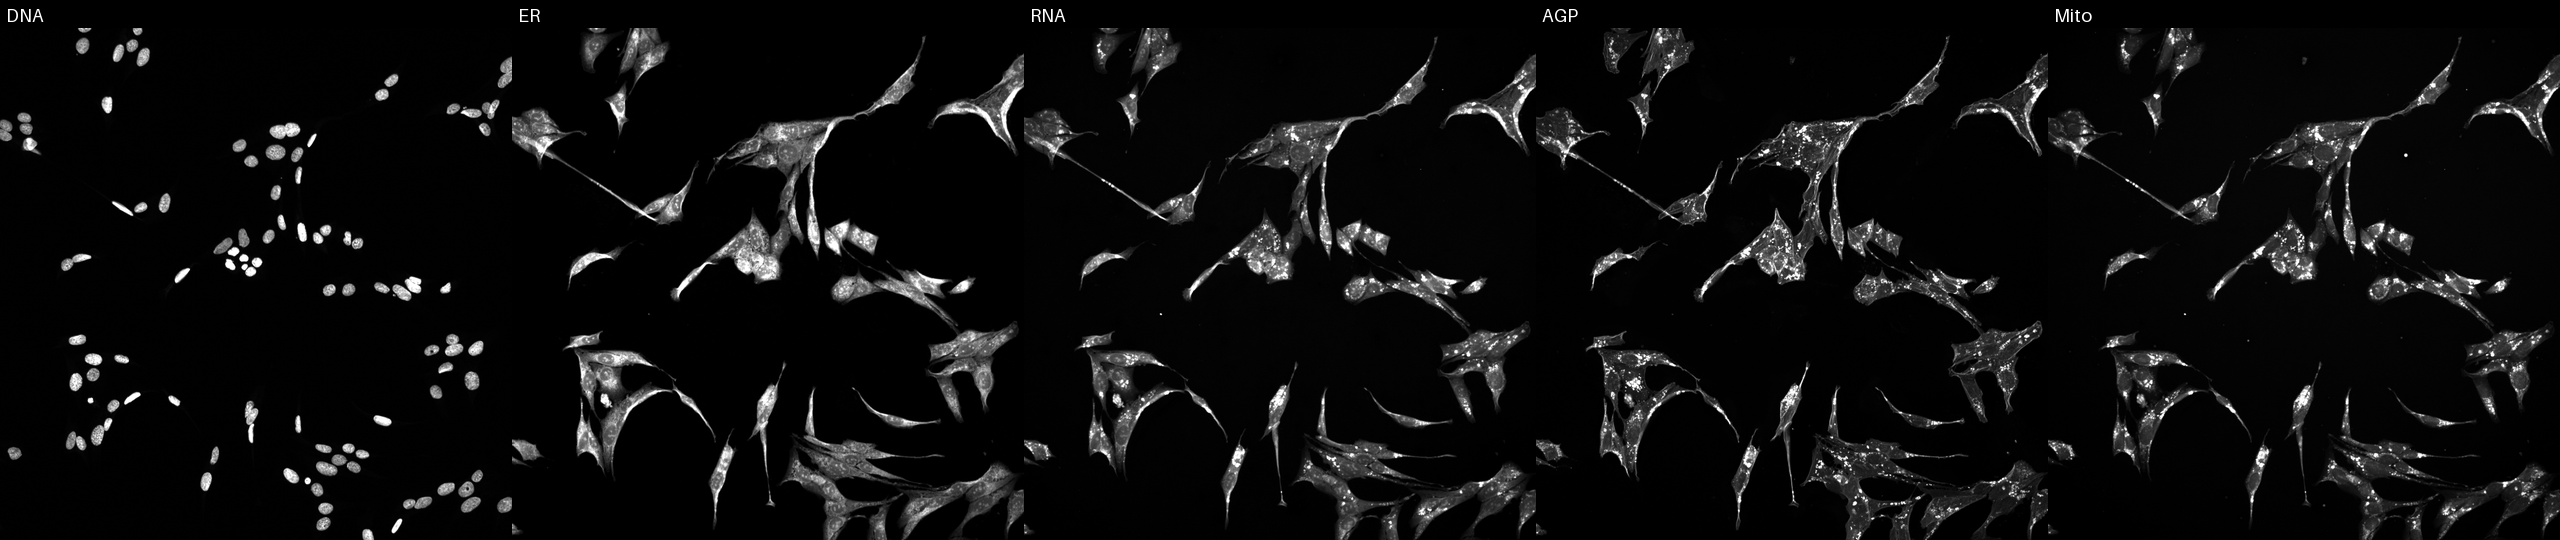
Channels (left→right): DNA, ER, RNA, AGP, and Mito. U2OS osteosarcoma cells exposed to a small-molecule compound (InChIKey DPJNKUOXBZSZAI-UHFFFAOYSA-N) (JUMP id JCP2022_017377). Cell Painting assay, JUMP-CP dataset. Source 5, plate ACPJUM051, well M05.